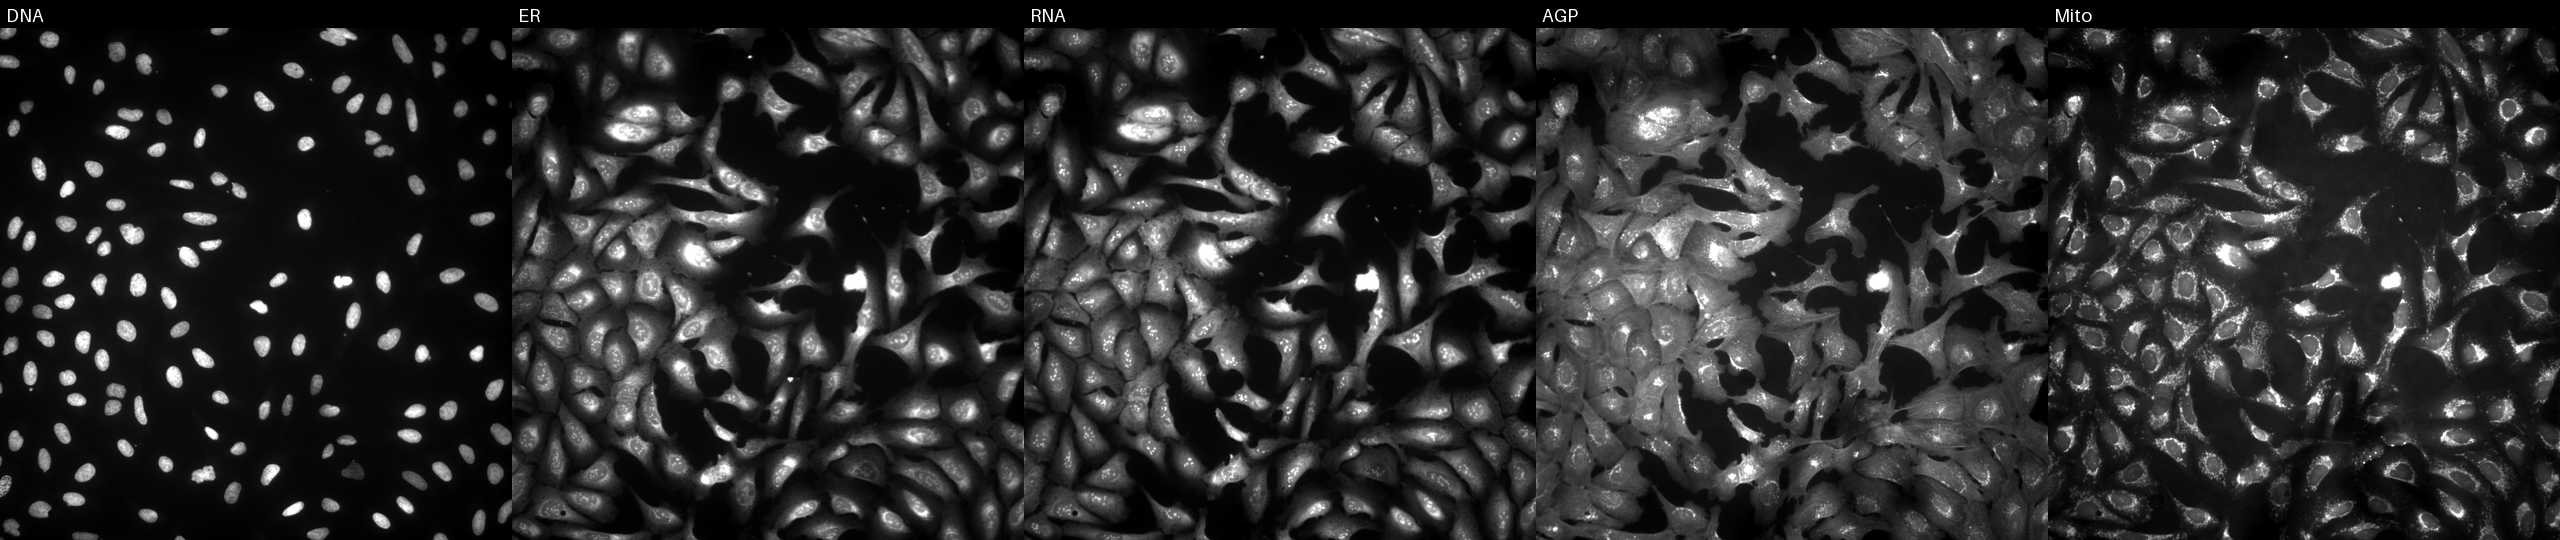
From left to right: Hoechst 33342, concanavalin A, SYTO 14, phalloidin and WGA, MitoTracker. U2OS osteosarcoma cells expressing HcRed (ORF negative control). Cell Painting assay, JUMP-CP dataset. Source 4, plate BR00123506, well J21.